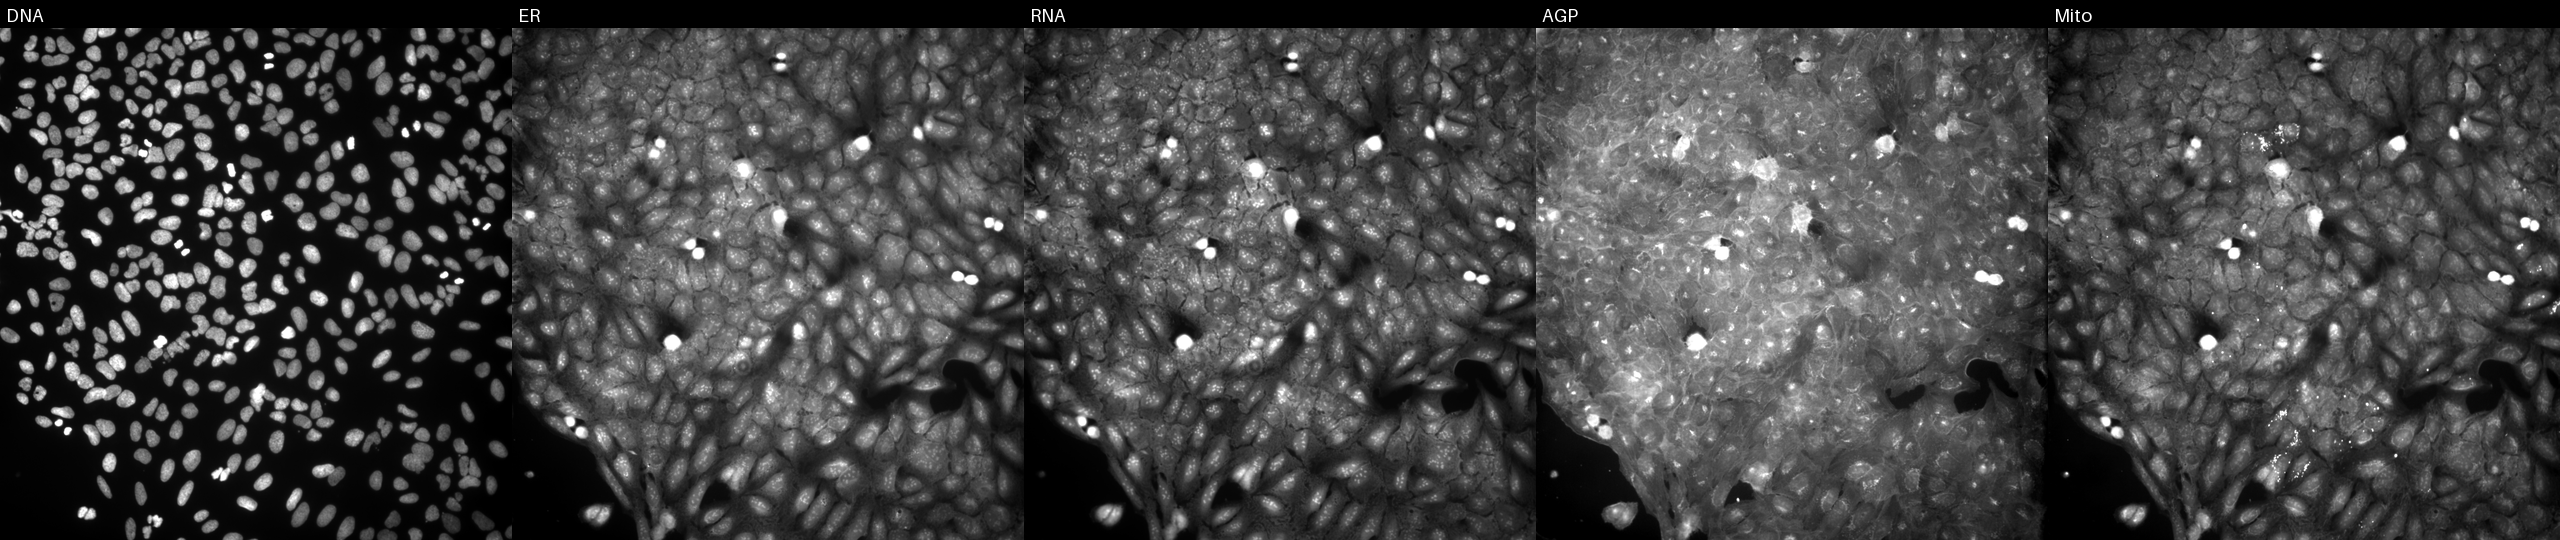
High-content fluorescence microscopy (Cell Painting). Cell line: U2OS. Perturbation: exposed to a small-molecule compound (InChIKey MYQMLIGHBQDVAW-UHFFFAOYSA-N). The five panels, left to right, show Hoechst 33342, concanavalin A, SYTO 14, phalloidin and WGA, MitoTracker. Source 9, plate GR00003382, well P20.